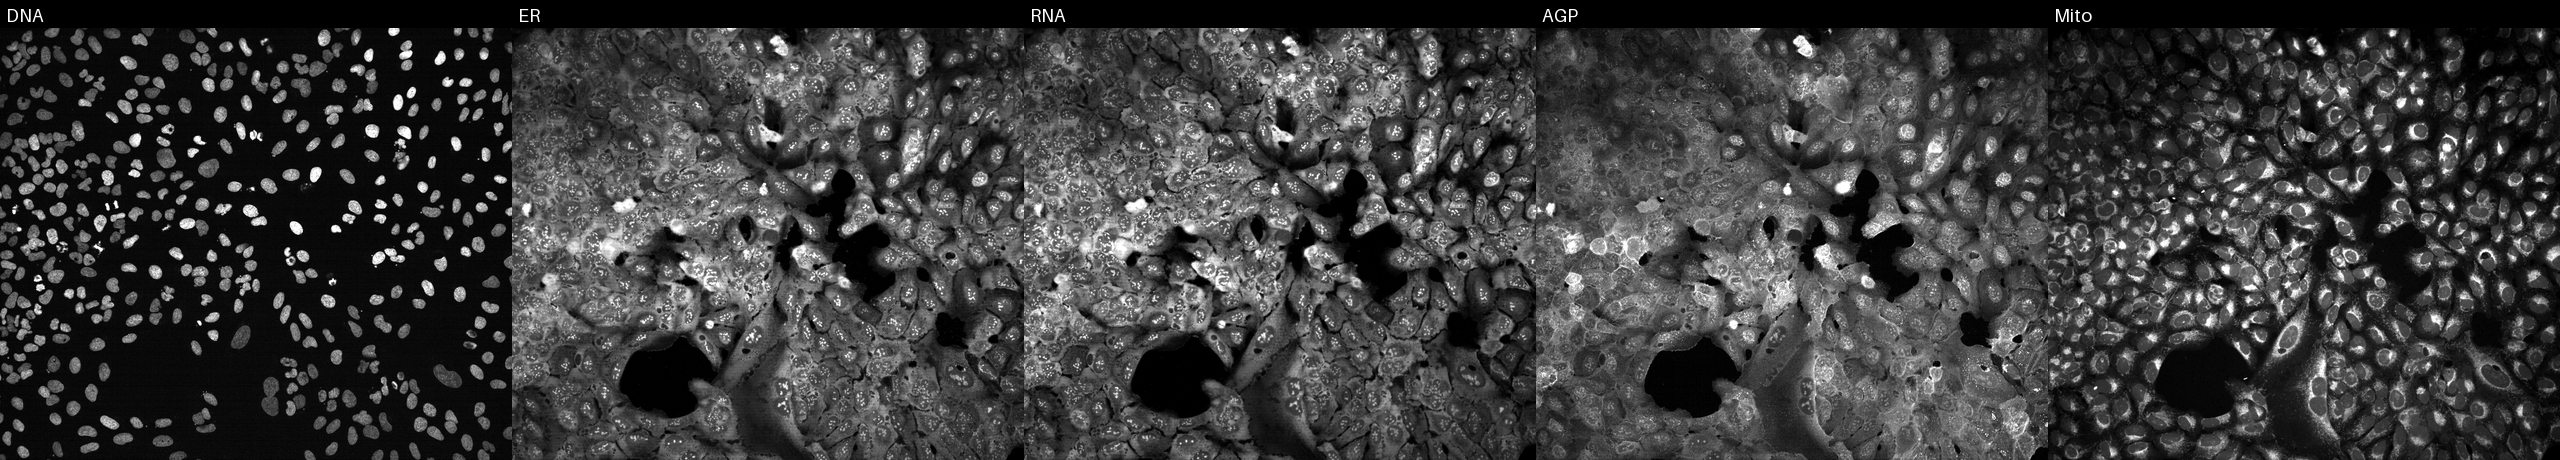
This image strip shows the five Cell Painting channels for a single field of U2OS cells with BDH2 knocked out by CRISPR (JUMP id JCP2022_800859). Channels (left→right): Hoechst 33342, concanavalin A, SYTO 14, phalloidin and WGA, MitoTracker. Source 13, plate CP-CC9-R4-04, well O10.